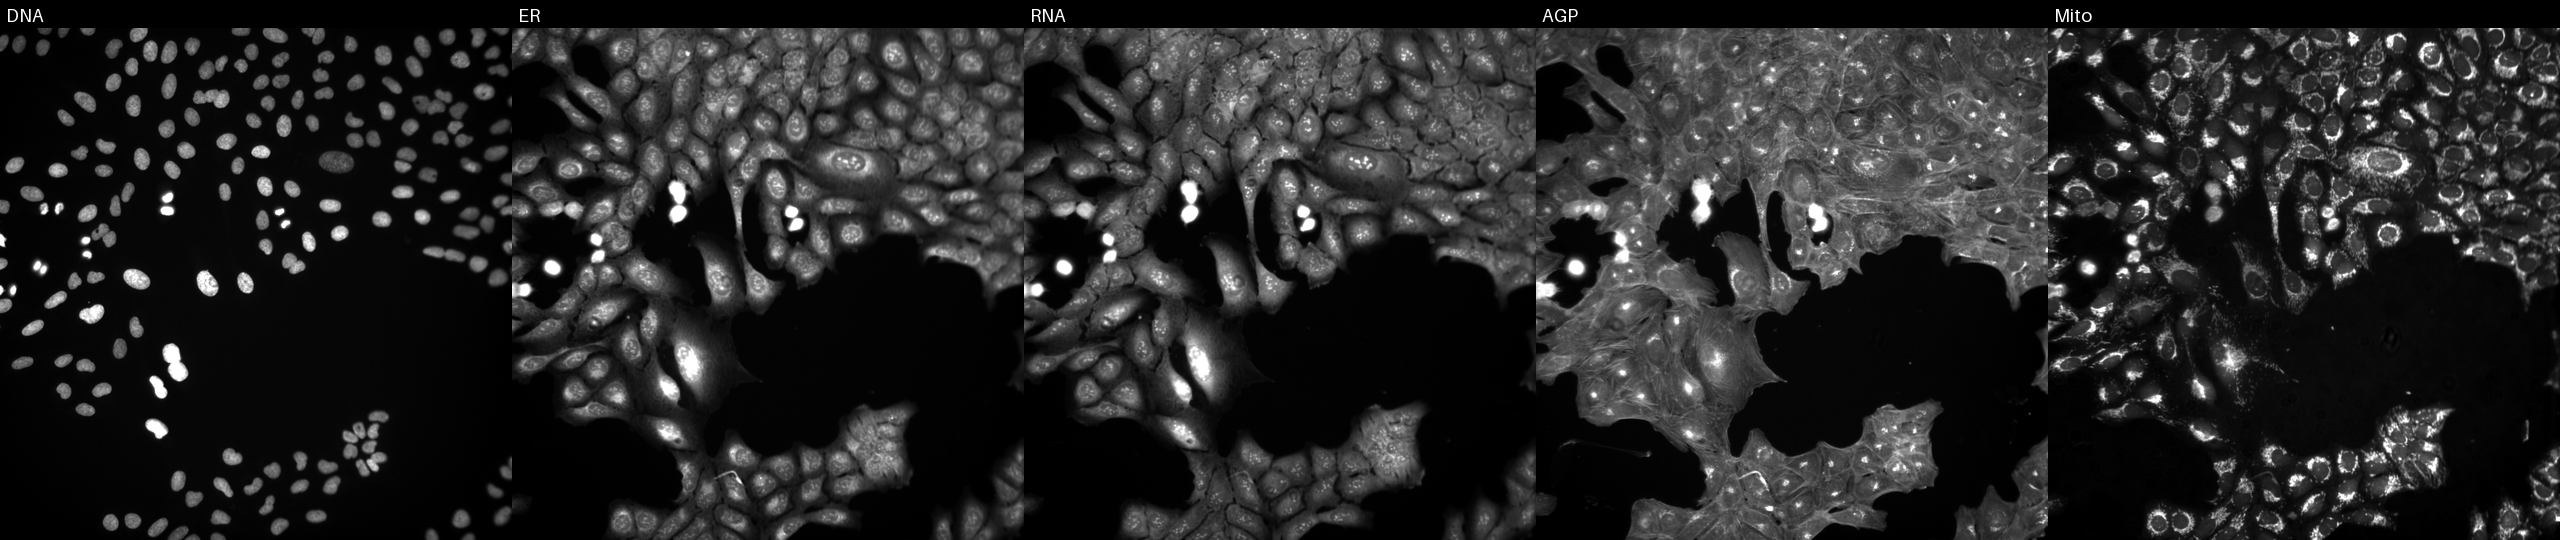
The five panels, left to right, show DNA (nuclei); ER (endoplasmic reticulum); RNA (nucleoli and cytoplasmic RNA); AGP (actin cytoskeleton, Golgi, and plasma membrane); Mito (mitochondria). U2OS osteosarcoma cells treated with DMSO vehicle only (negative control). Cell Painting assay, JUMP-CP dataset. Source 3, plate JCPQC051, well F24.